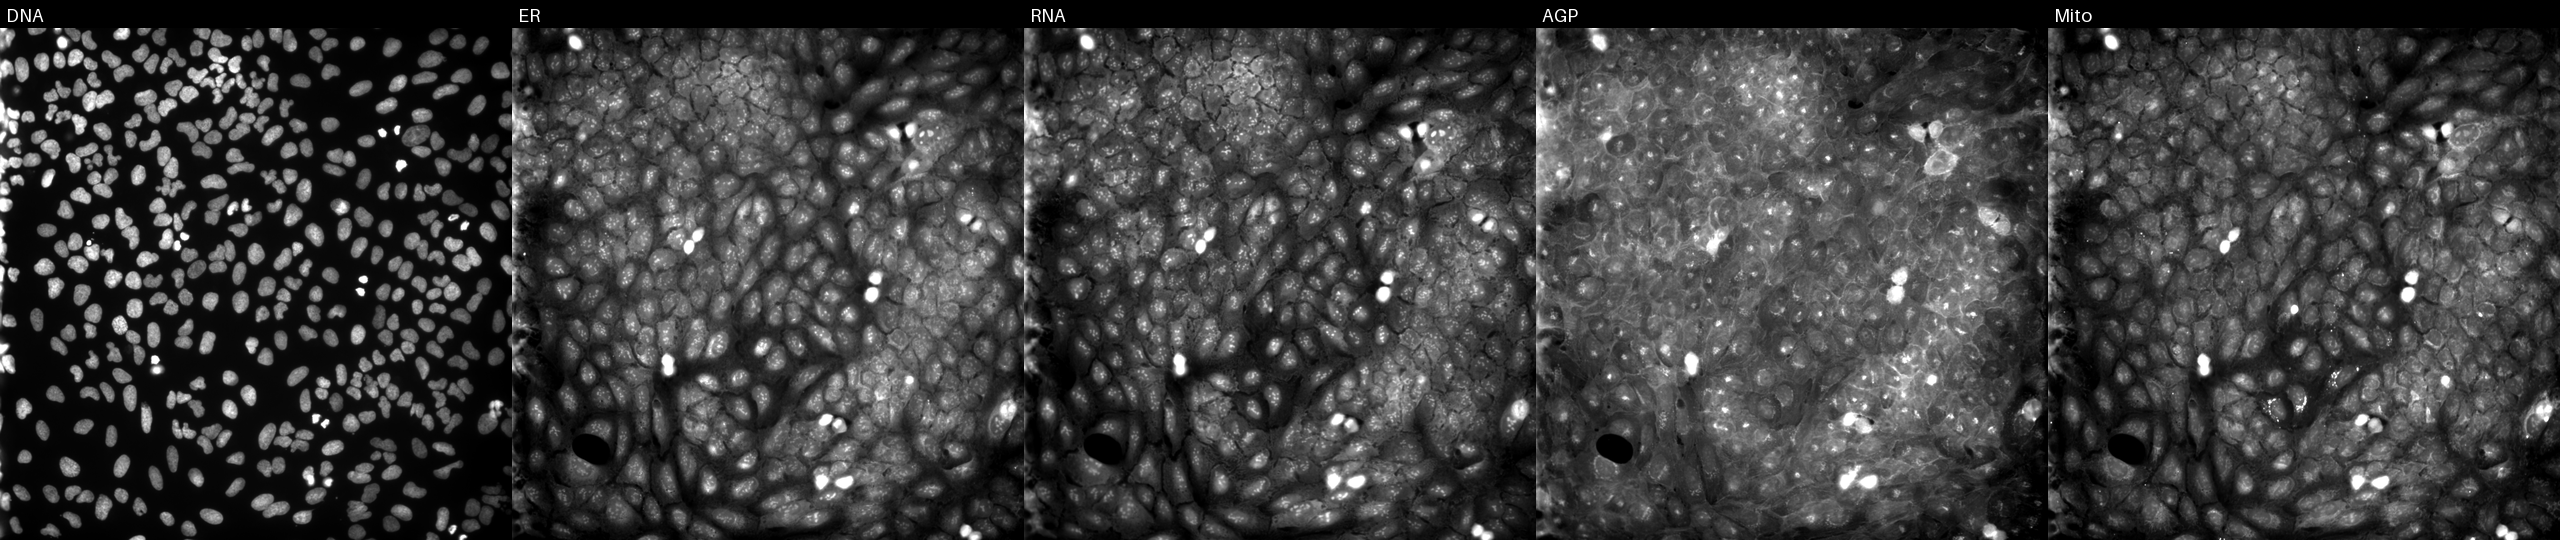
High-content fluorescence microscopy (Cell Painting). Cell line: U2OS. Perturbation: exposed to a small-molecule compound [SMILES: C=c1[nH]oc(=O)c1=Cc1ccc(OC)c(Br)c1] (JUMP id JCP2022_056914). From left to right: DNA, ER, RNA, AGP, and Mito. Source 9, plate GR00003382, well J18.